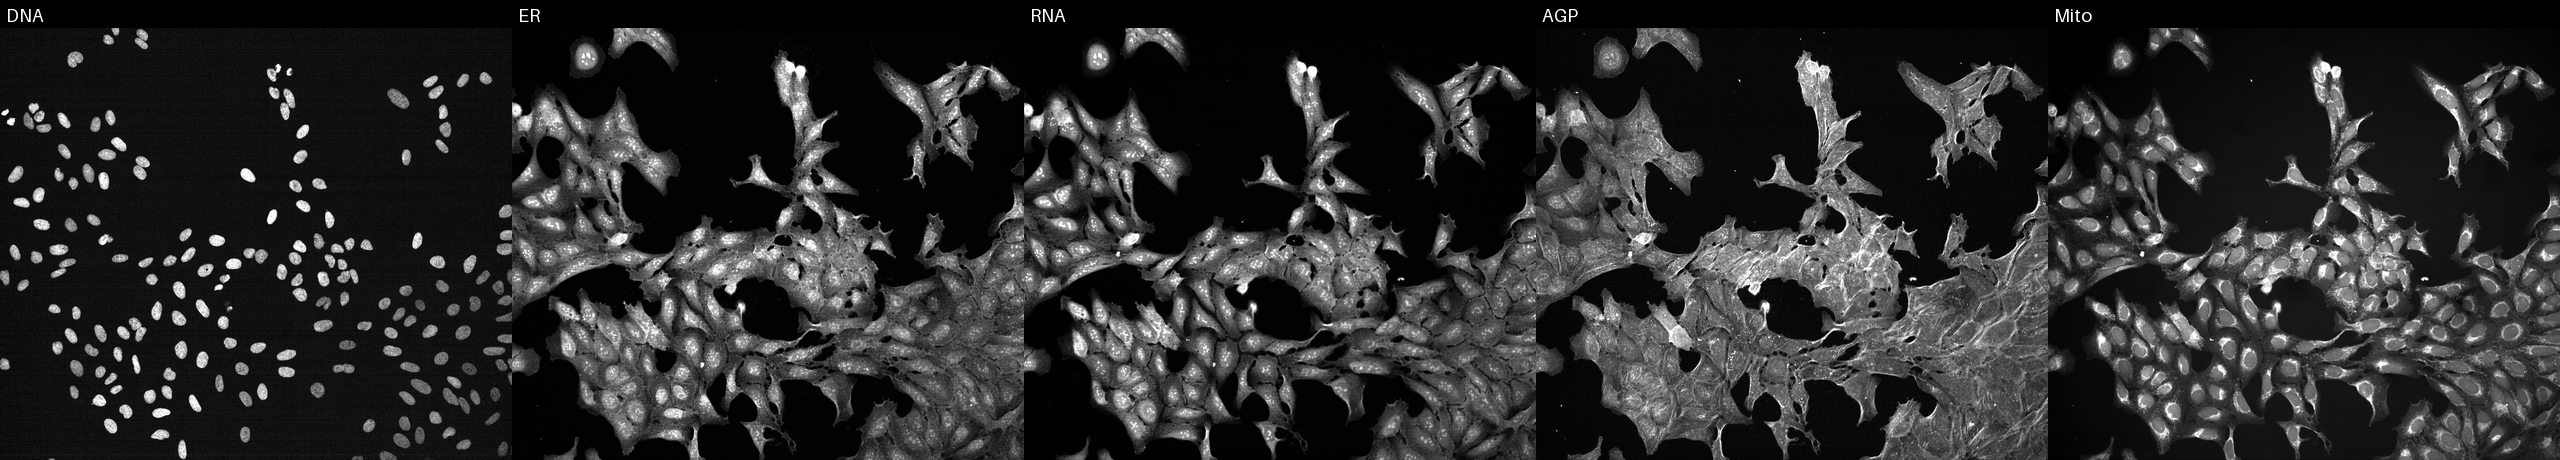
Five-channel Cell Painting image of U2OS cells perturbed with a small-molecule compound (InChIKey VCKUSRYTPJJLNI-UHFFFAOYSA-N) (JUMP id JCP2022_093047). From left to right: Hoechst 33342, concanavalin A, SYTO 14, phalloidin and WGA, MitoTracker.